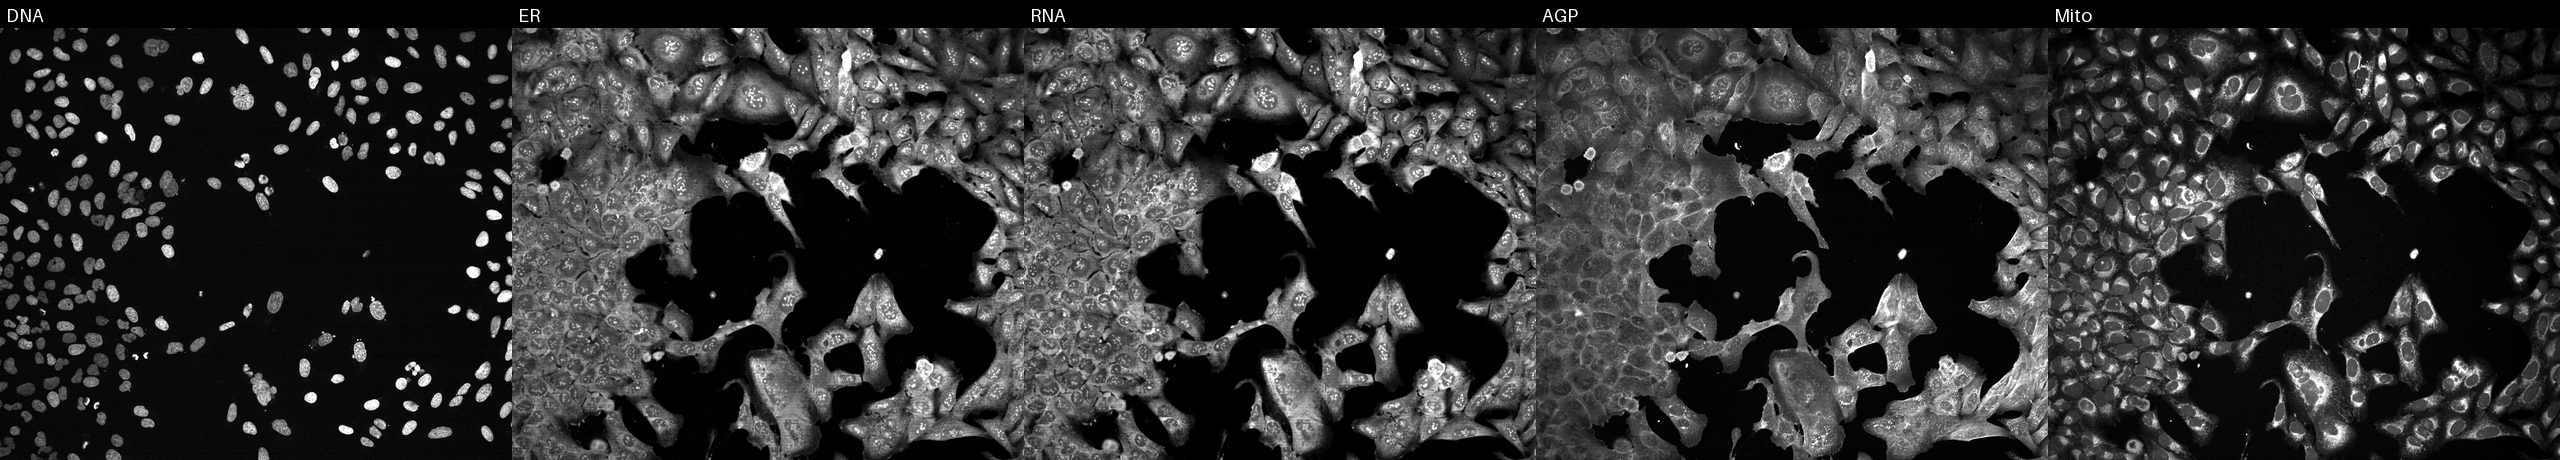
Channels (left→right): DNA (nuclei); ER (endoplasmic reticulum); RNA (nucleoli and cytoplasmic RNA); AGP (actin cytoskeleton, Golgi, and plasma membrane); Mito (mitochondria). U2OS osteosarcoma cells CRISPR-edited to disrupt GZMB. Cell Painting assay, JUMP-CP dataset. Source 13, plate CP-CC9-R6-19, well G04.